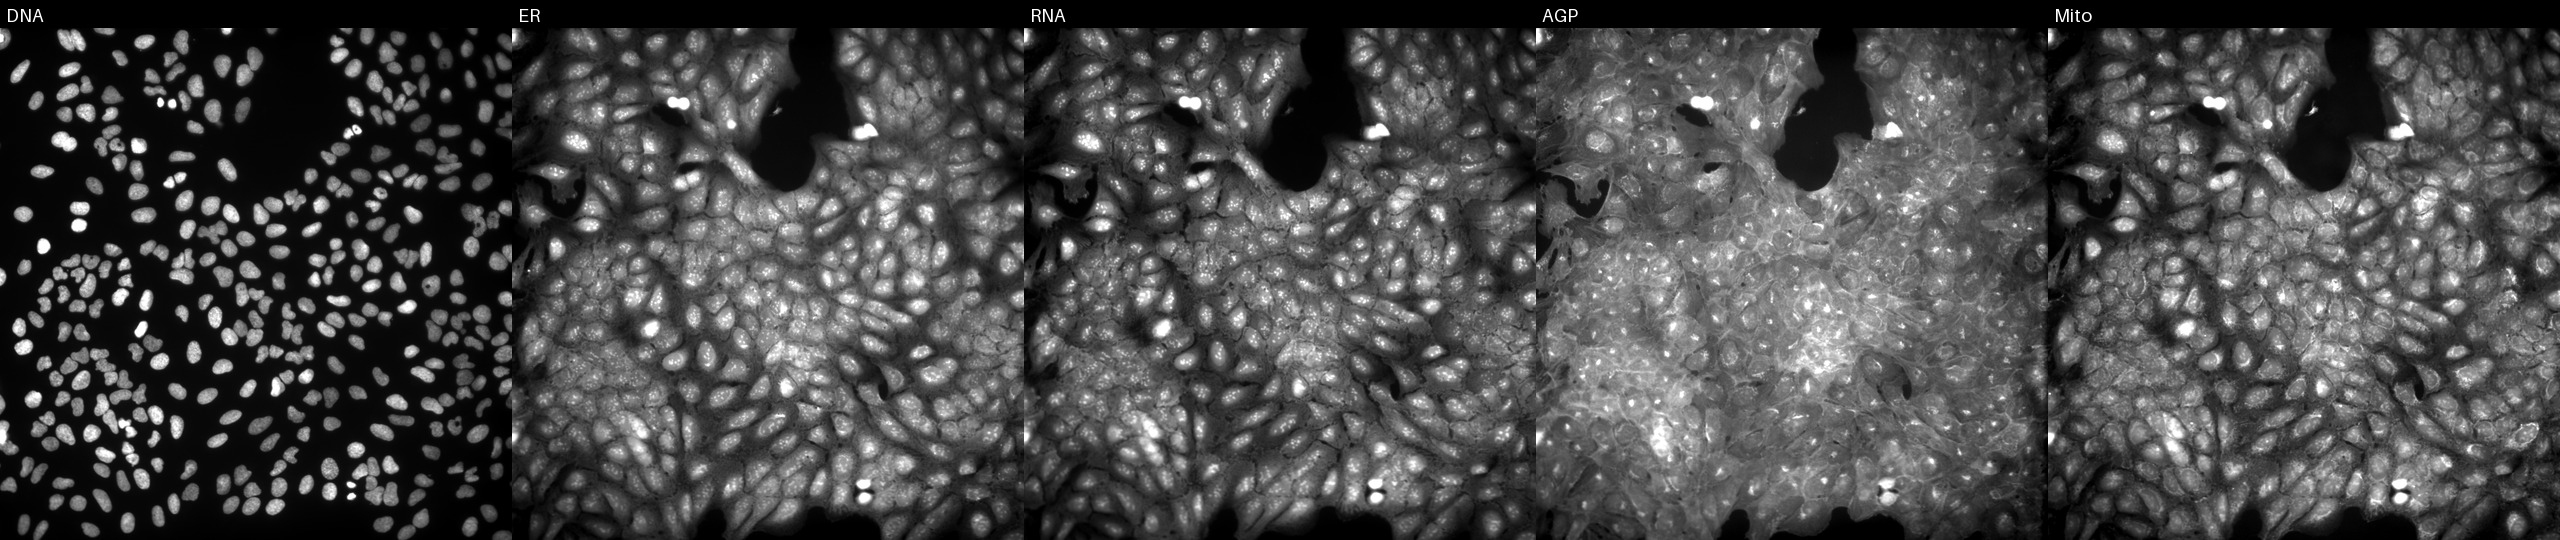
Five-channel Cell Painting image of U2OS cells perturbed with a small-molecule compound. The five panels, left to right, show DNA, ER, RNA, AGP, and Mito. Source 9, plate GR00003381, well AA15.